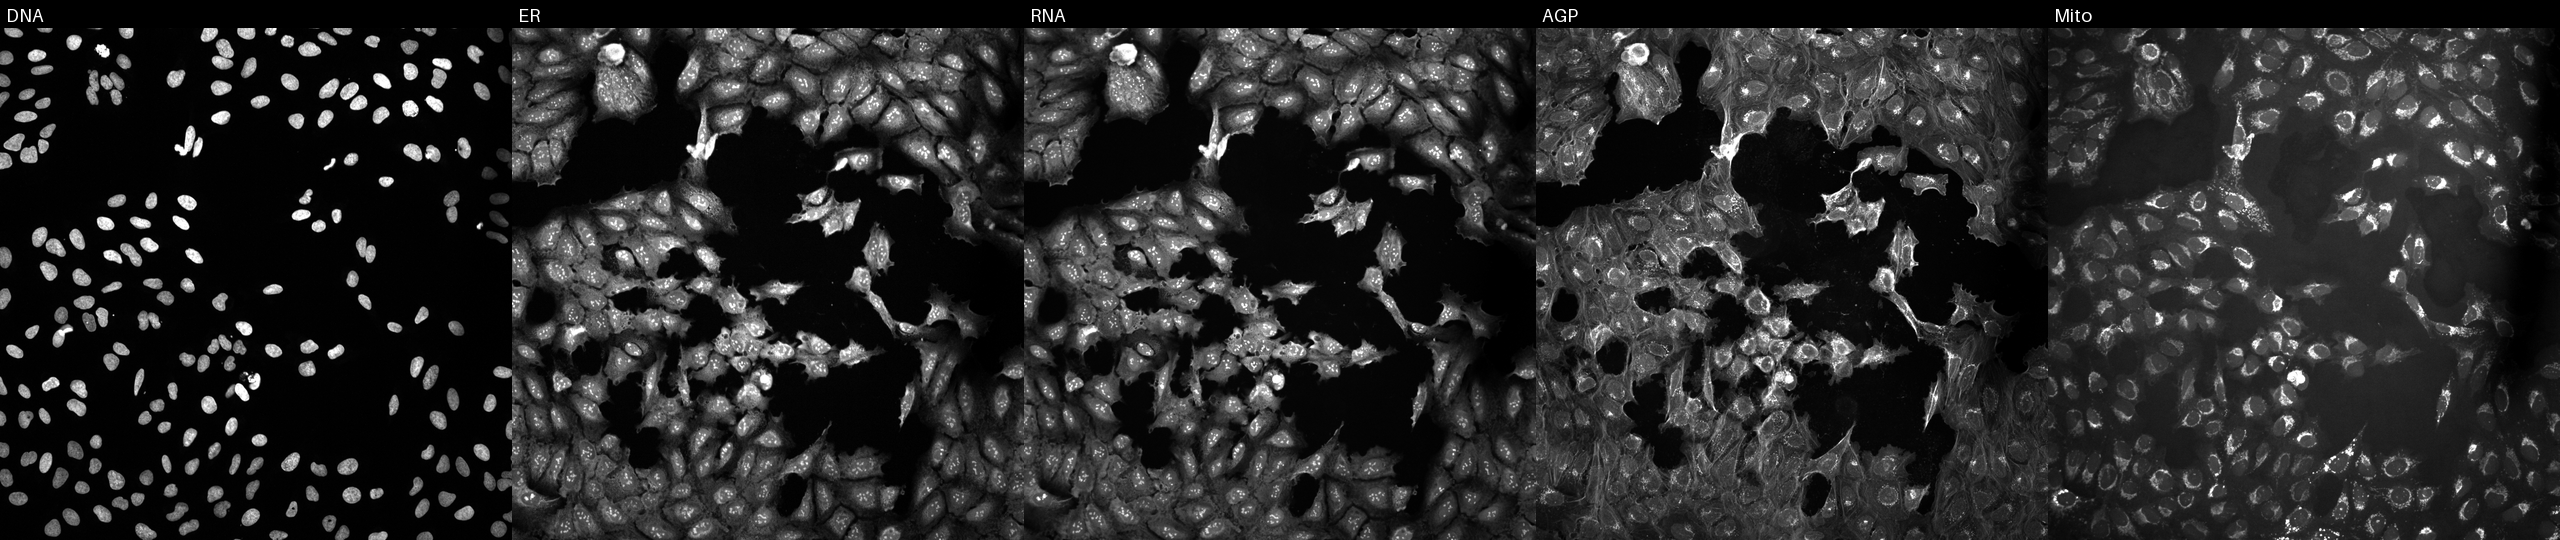
High-content fluorescence microscopy (Cell Painting). Cell line: U2OS. Perturbation: untreated (empty-well control). From left to right: DNA (nuclei); ER (endoplasmic reticulum); RNA (nucleoli and cytoplasmic RNA); AGP (actin cytoskeleton, Golgi, and plasma membrane); Mito (mitochondria). Source 10, plate Dest210531-152149, well L06.